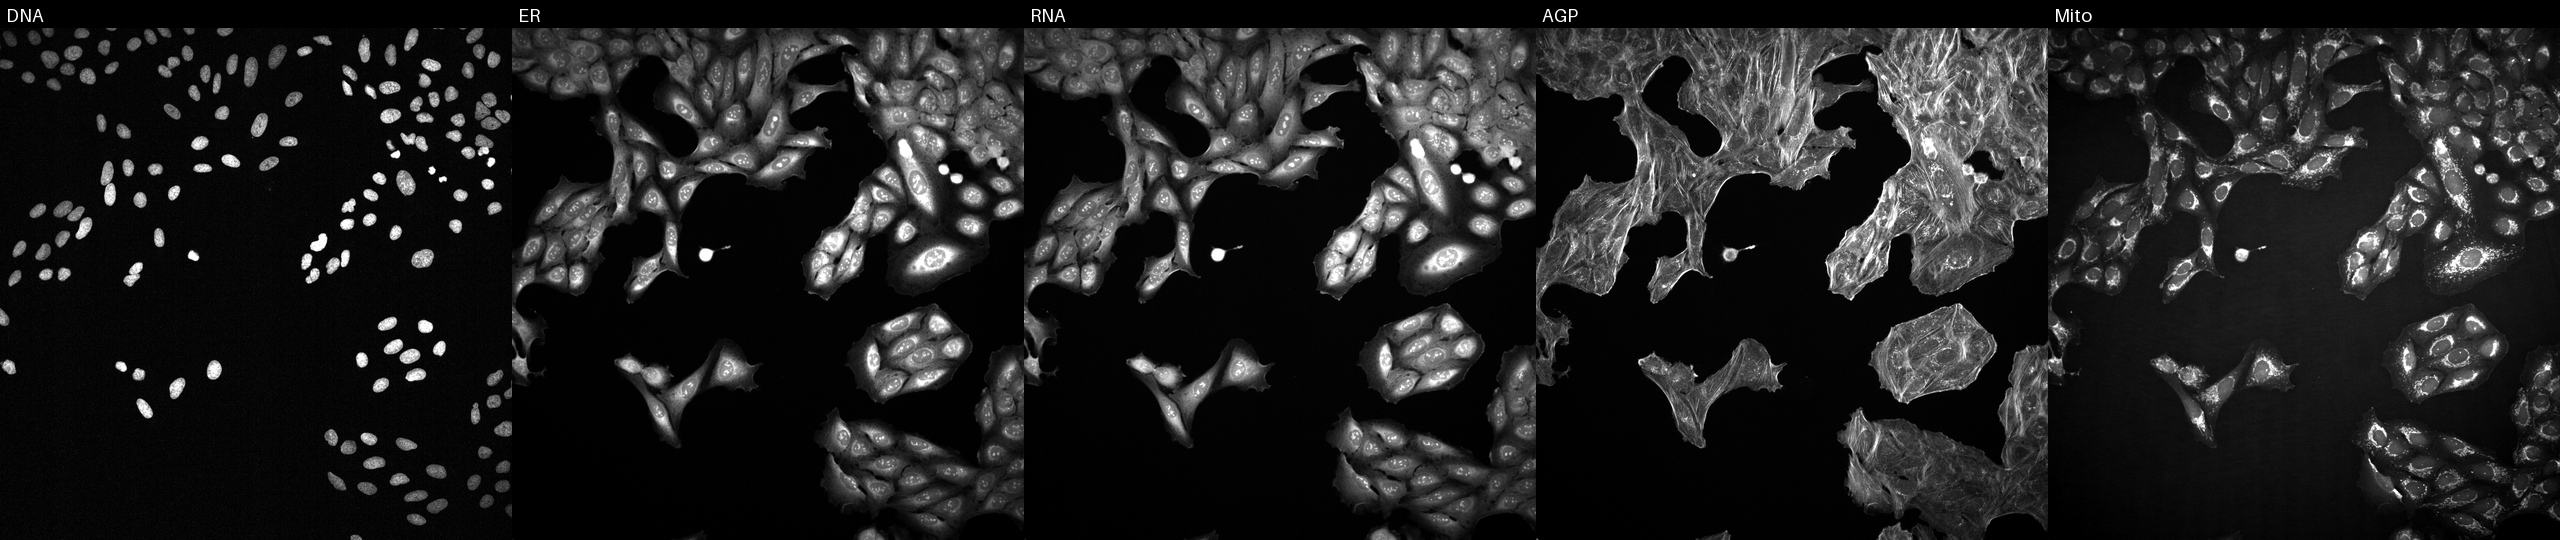
JUMP Cell Painting — COMPOUND plate. U2OS cells exposed to DMSO alone as a negative control. Panels show, left to right, Hoechst 33342, concanavalin A, SYTO 14, phalloidin and WGA, MitoTracker.